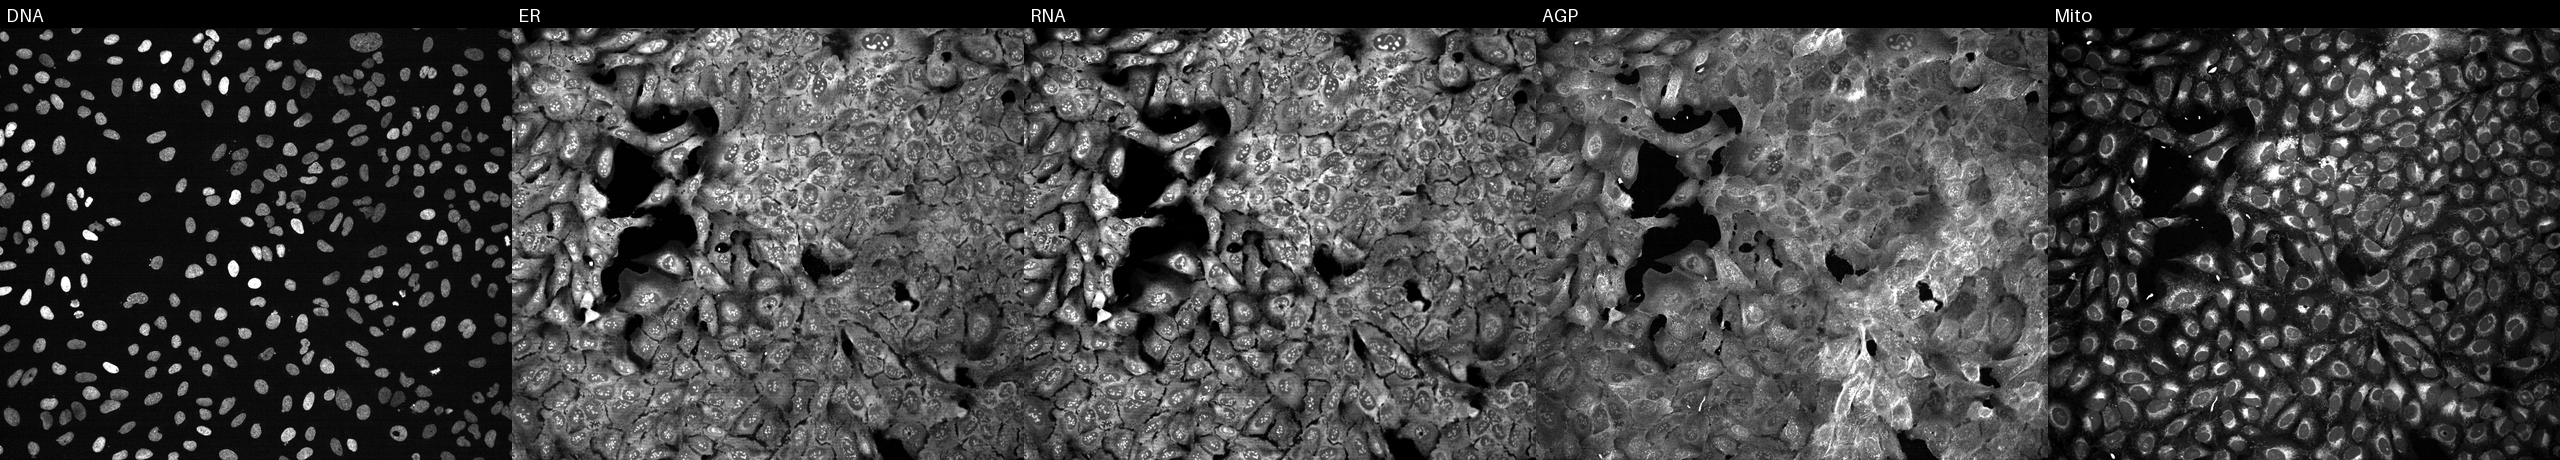
Panels show, left to right, DNA (nuclei); ER (endoplasmic reticulum); RNA (nucleoli and cytoplasmic RNA); AGP (actin cytoskeleton, Golgi, and plasma membrane); Mito (mitochondria). U2OS osteosarcoma cells following CRISPR knockout of ADA (JUMP id JCP2022_800163). Cell Painting assay, JUMP-CP dataset.